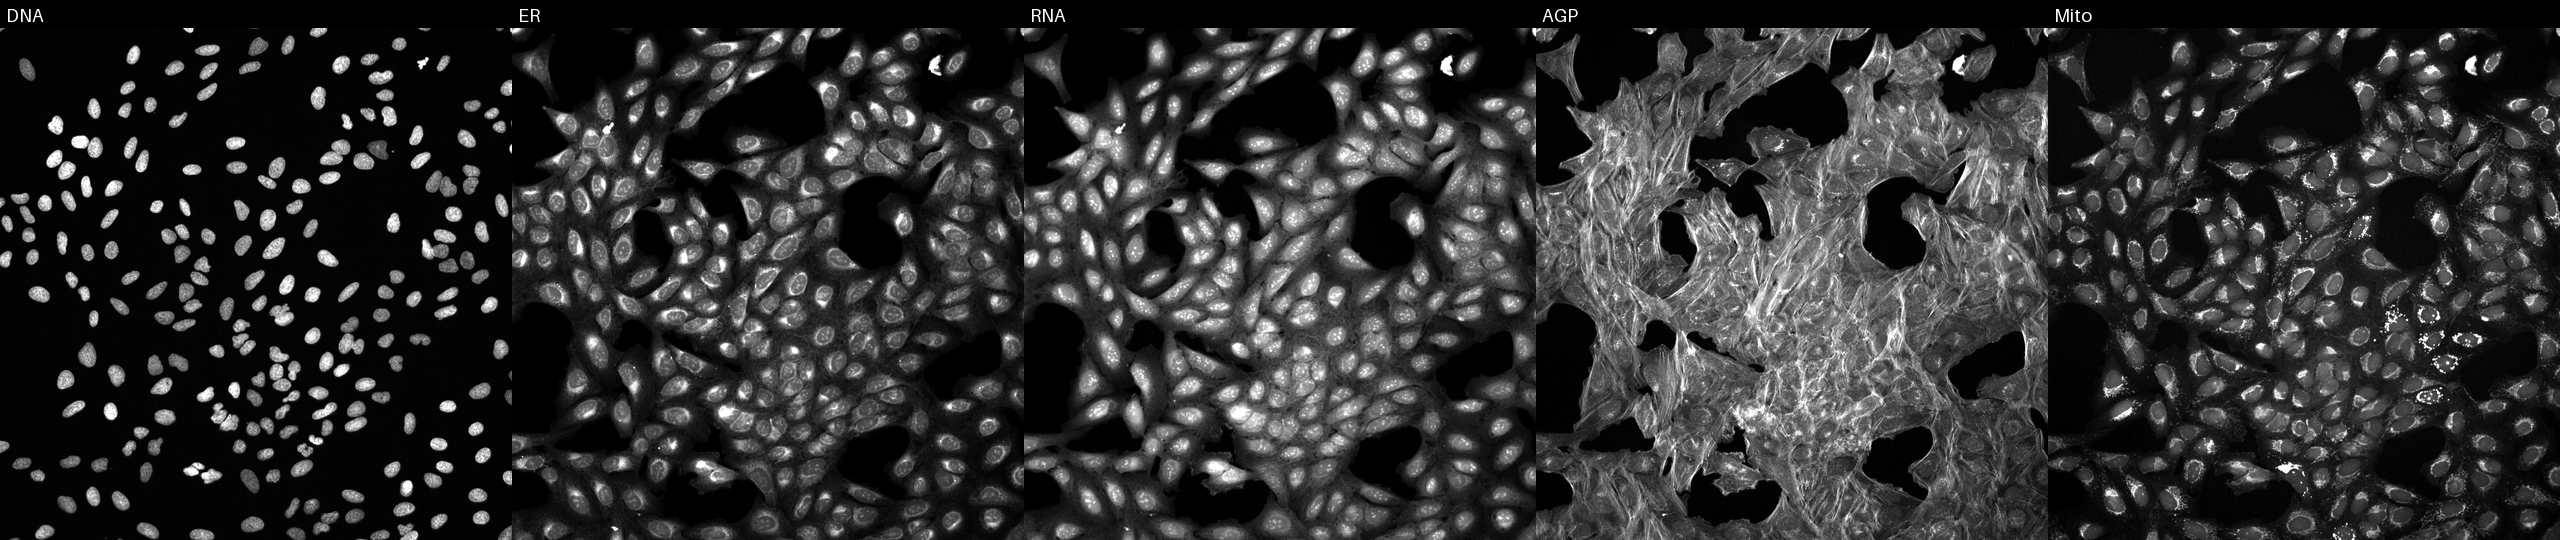
High-content fluorescence microscopy (Cell Painting). Cell line: U2OS. Perturbation: exposed to a small-molecule compound (JUMP id JCP2022_092698). Channels (left→right): DNA (nuclei); ER (endoplasmic reticulum); RNA (nucleoli and cytoplasmic RNA); AGP (actin cytoskeleton, Golgi, and plasma membrane); Mito (mitochondria). Source 6, plate 110000293082, well L16.